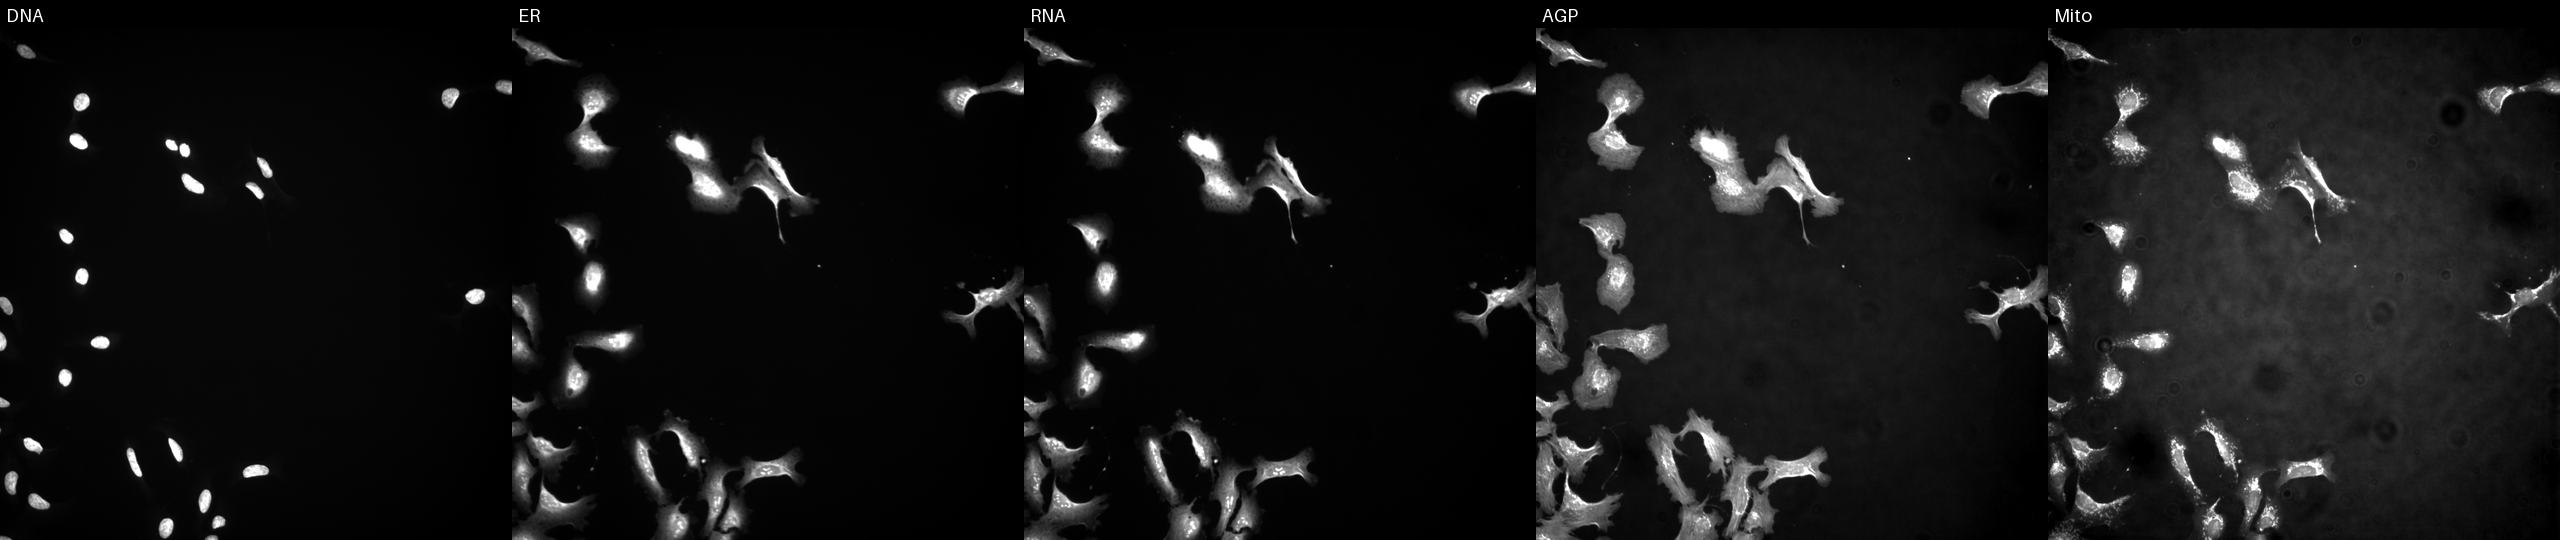
This image strip shows the five Cell Painting channels for a single field of U2OS cells transduced with an ORF construct for CMTM2. From left to right: DNA, ER, RNA, AGP, and Mito.